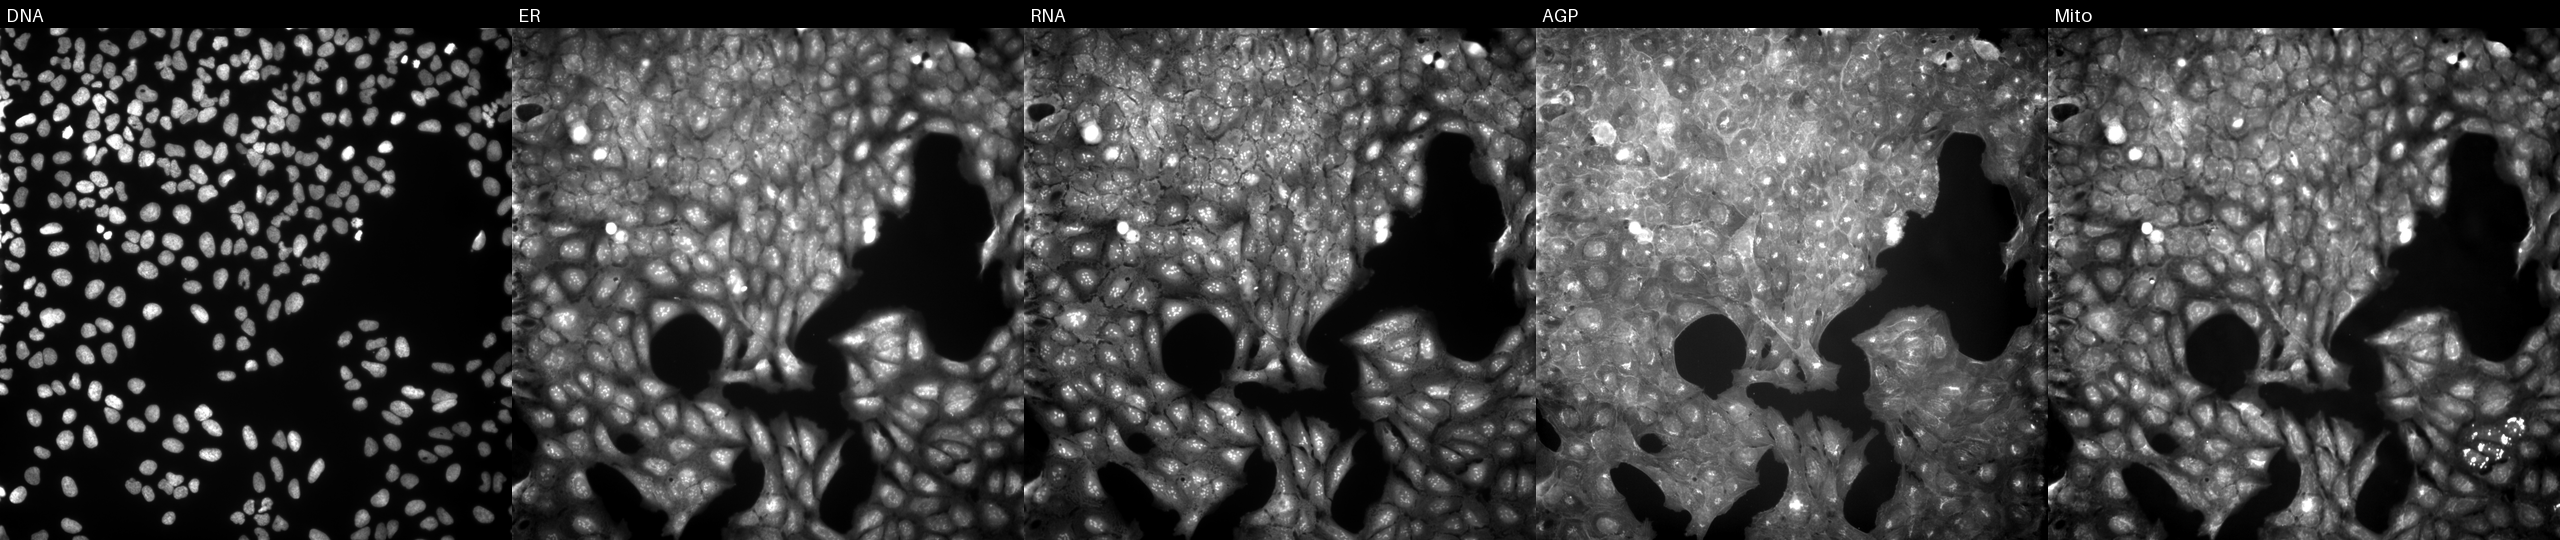
U2OS cells, Cell Painting assay, perturbed with a small-molecule compound (InChIKey NLCOZUIOJPYJNR-UHFFFAOYSA-N). From left to right: DNA (nuclei); ER (endoplasmic reticulum); RNA (nucleoli and cytoplasmic RNA); AGP (actin cytoskeleton, Golgi, and plasma membrane); Mito (mitochondria). Each panel is percentile-stretched 16-bit fluorescence.